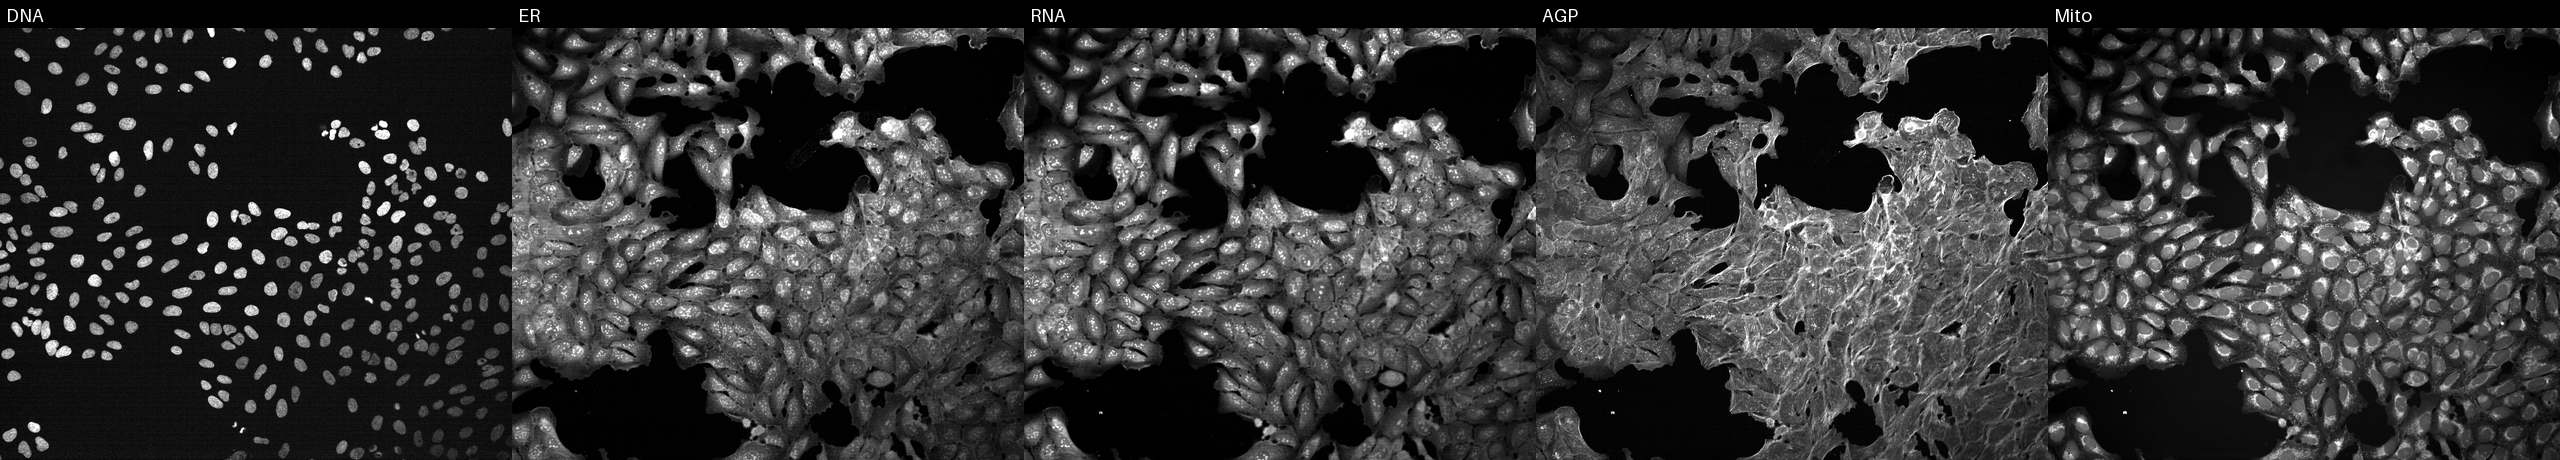
U2OS cells, Cell Painting assay, exposed to a small-molecule compound. Channels (left→right): DNA, ER, RNA, AGP, and Mito. Each panel is percentile-stretched 16-bit fluorescence.